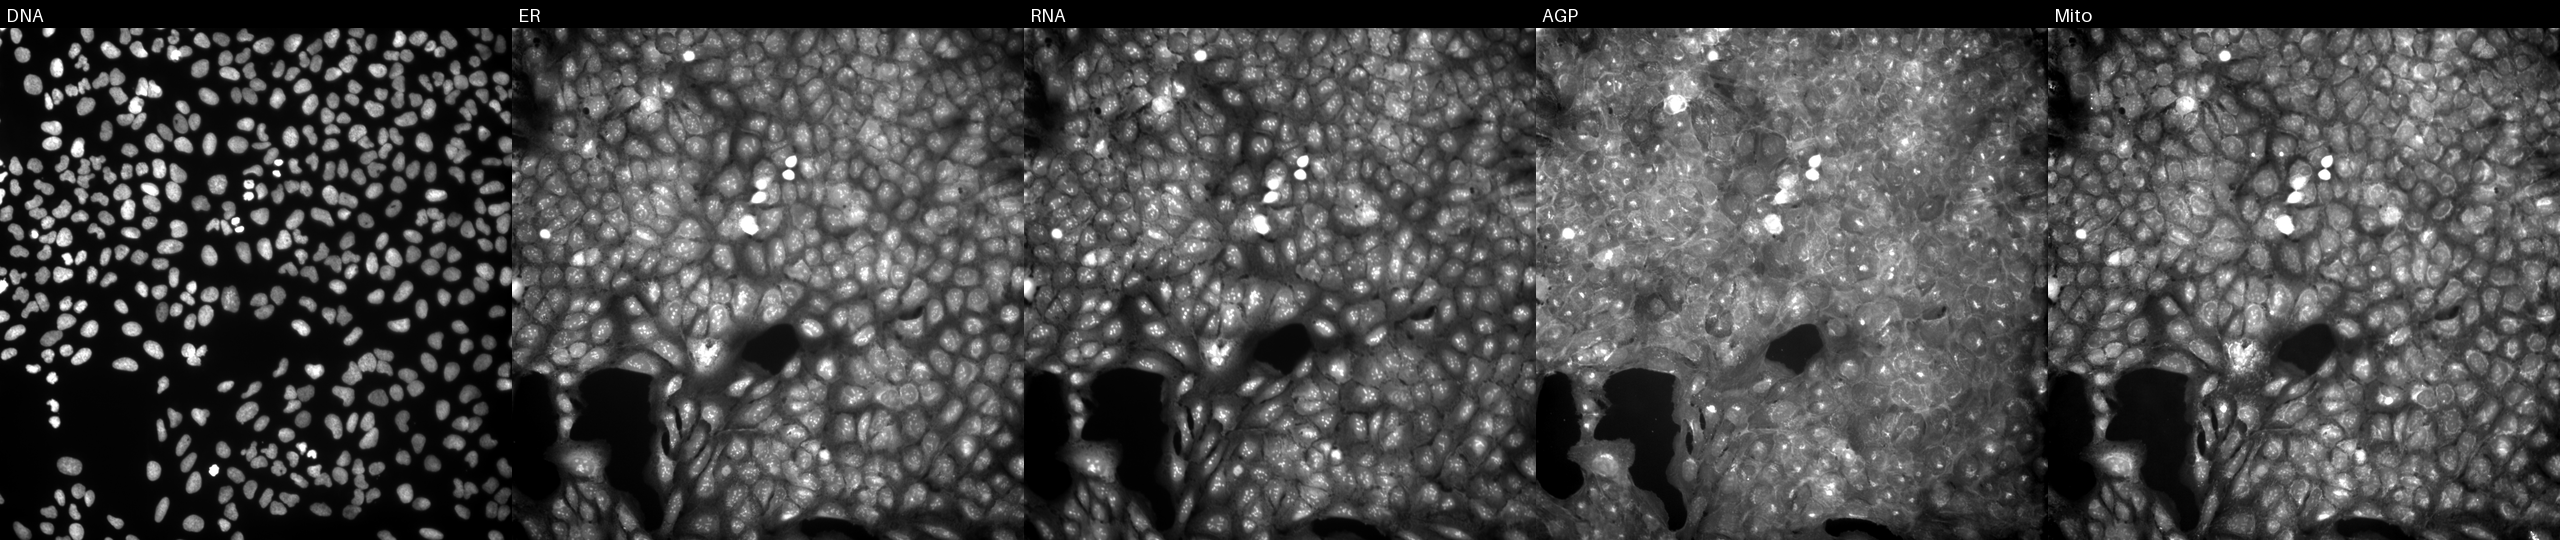
Panels show, left to right, DNA, ER, RNA, AGP, and Mito. U2OS osteosarcoma cells exposed to a small-molecule compound (InChIKey NEKZQKXSBLZIRT-UHFFFAOYSA-N). Cell Painting assay, JUMP-CP dataset. Source 9, plate GR00003382, well R18.